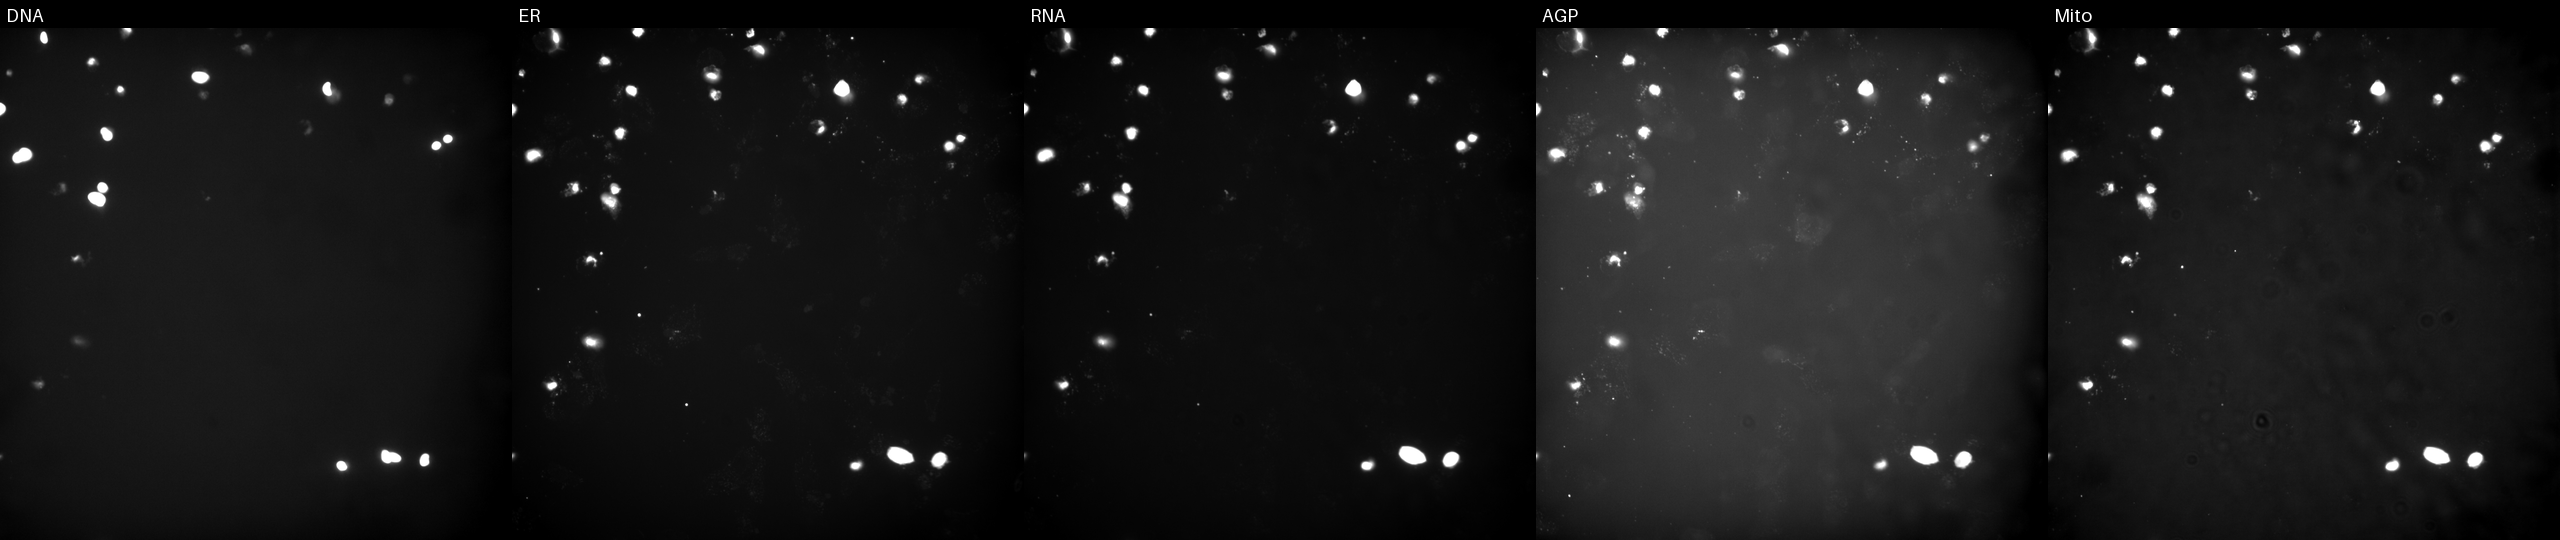
Five-channel Cell Painting image of U2OS cells treated with a small-molecule compound [SMILES: c1cc2c(cc1C1CCCCC1)c1c3n2CCN=C3NCC1] (JUMP id JCP2022_004605). Channels (left→right): Hoechst 33342, concanavalin A, SYTO 14, phalloidin and WGA, MitoTracker.